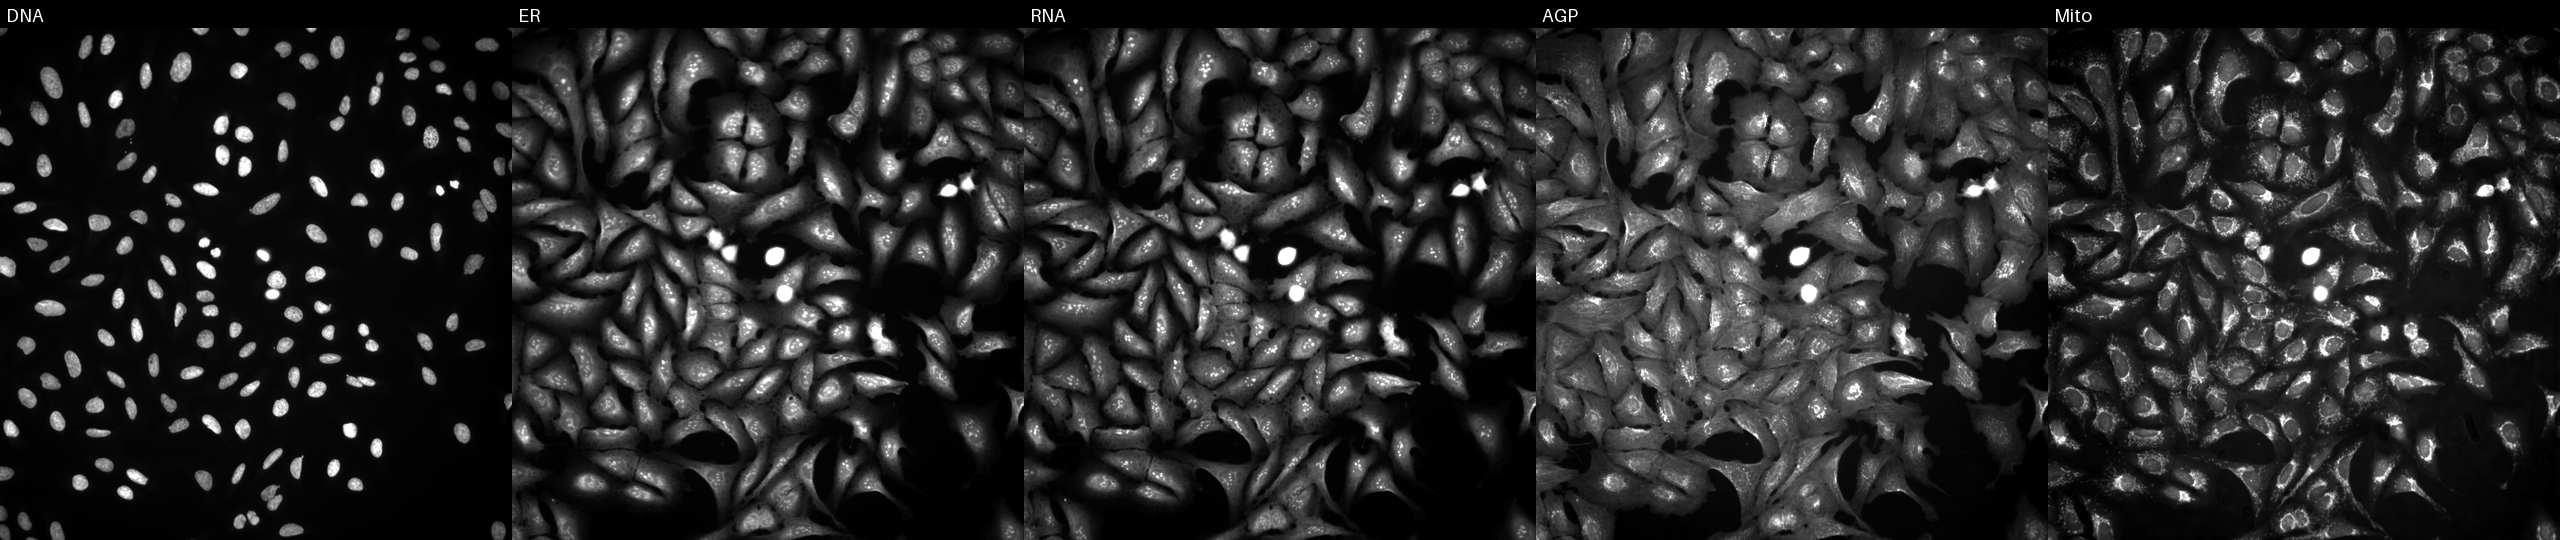
U2OS cells, Cell Painting assay, with TRIM73 overexpressed (ORF). Channels (left→right): Hoechst 33342, concanavalin A, SYTO 14, phalloidin and WGA, MitoTracker. Each panel is percentile-stretched 16-bit fluorescence.